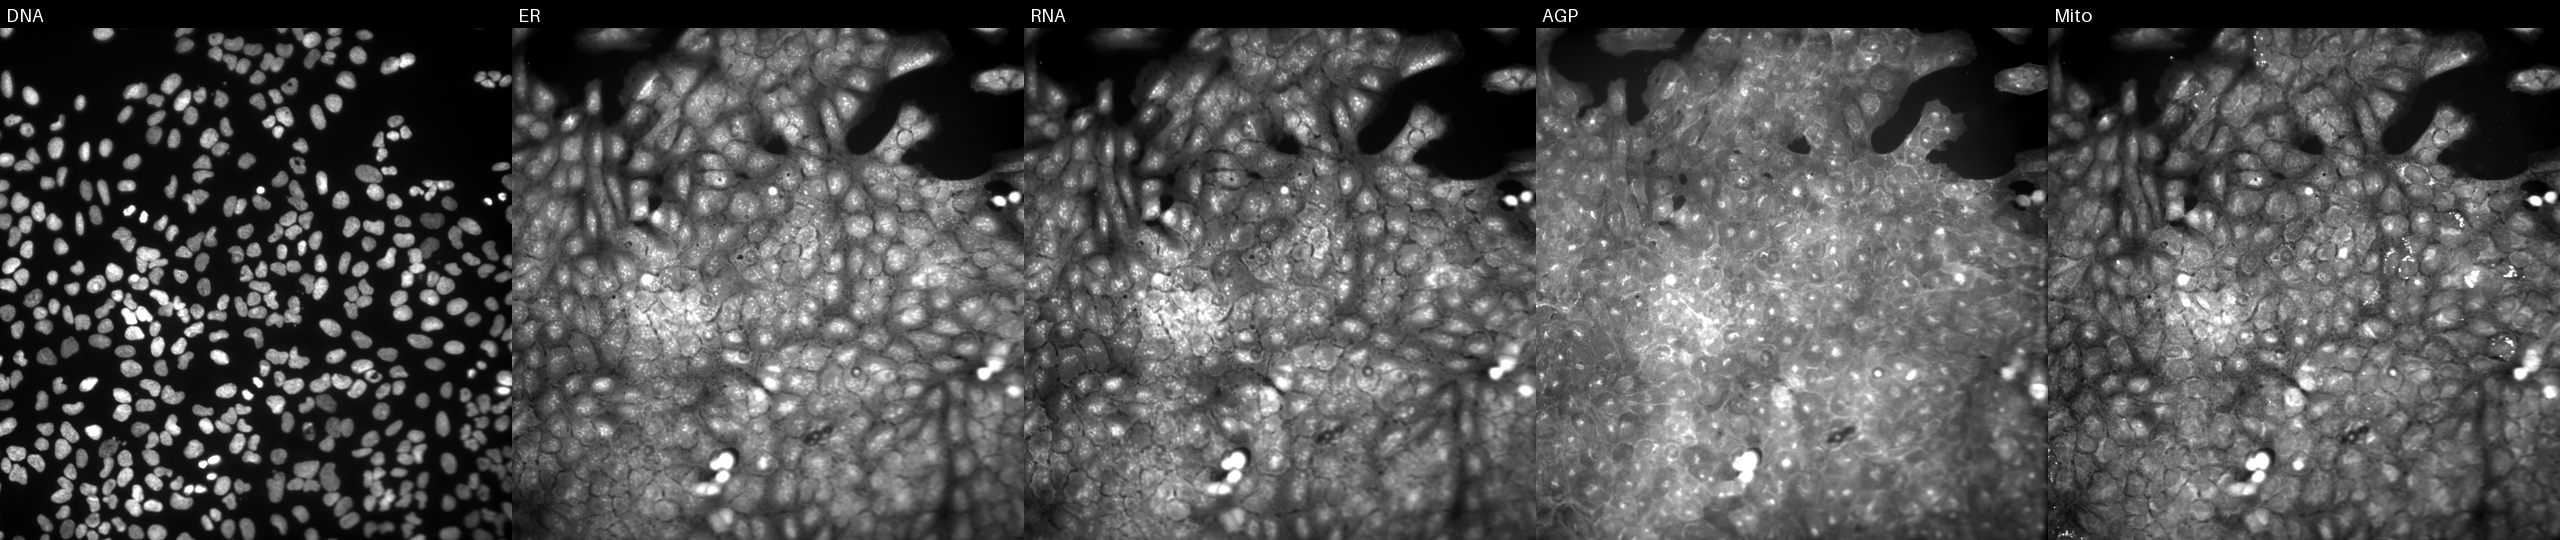
JUMP Cell Painting — COMPOUND plate. U2OS cells perturbed with a small-molecule compound. Channels (left→right): DNA (nuclei); ER (endoplasmic reticulum); RNA (nucleoli and cytoplasmic RNA); AGP (actin cytoskeleton, Golgi, and plasma membrane); Mito (mitochondria). Source 9, plate GR00003381, well AE35.